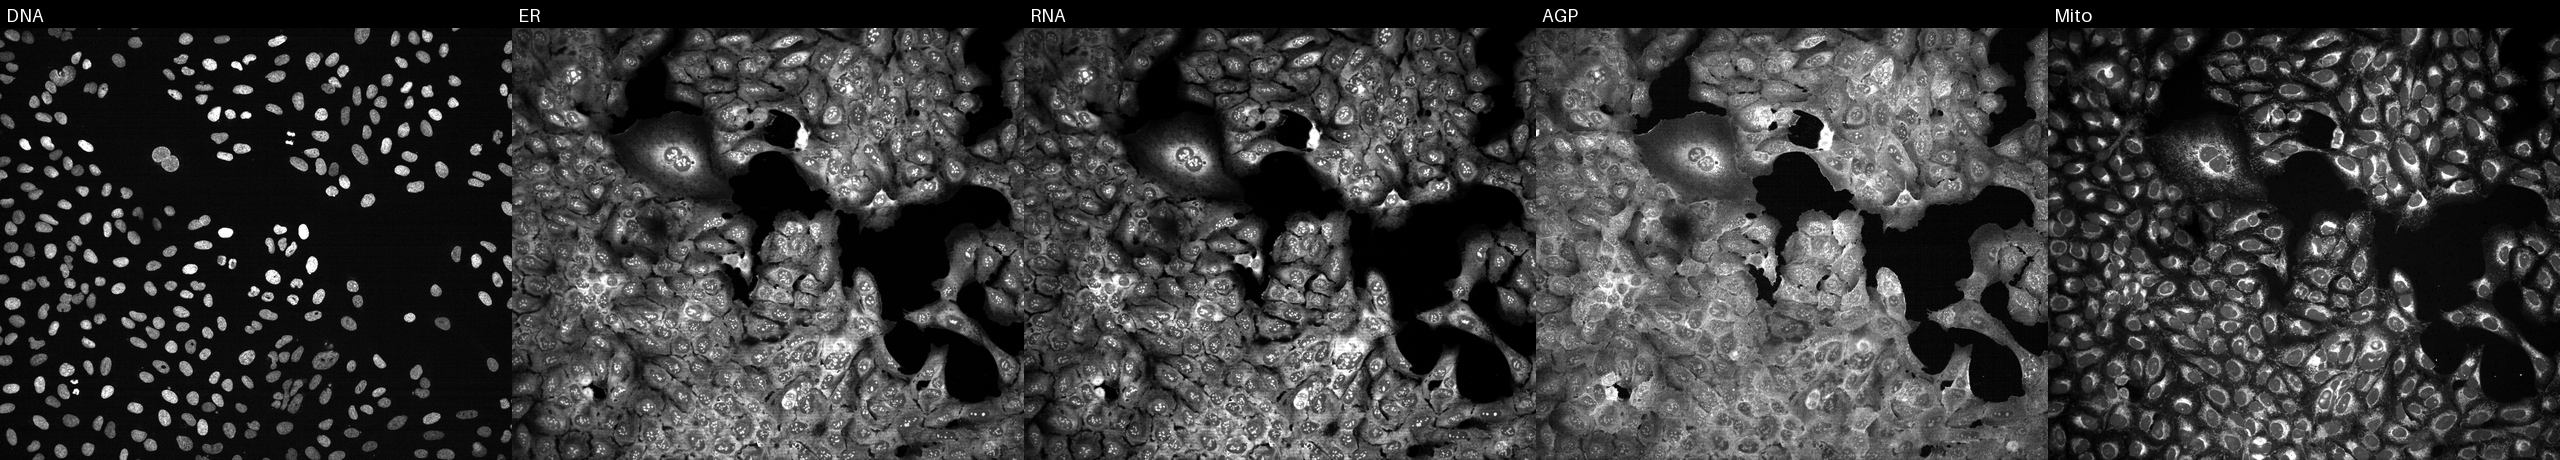
This image strip shows the five Cell Painting channels for a single field of U2OS cells following CRISPR knockout of SLC2A13. Panels show, left to right, DNA (nuclei); ER (endoplasmic reticulum); RNA (nucleoli and cytoplasmic RNA); AGP (actin cytoskeleton, Golgi, and plasma membrane); Mito (mitochondria). Source 13, plate CP-CC9-R3-02, well M10.